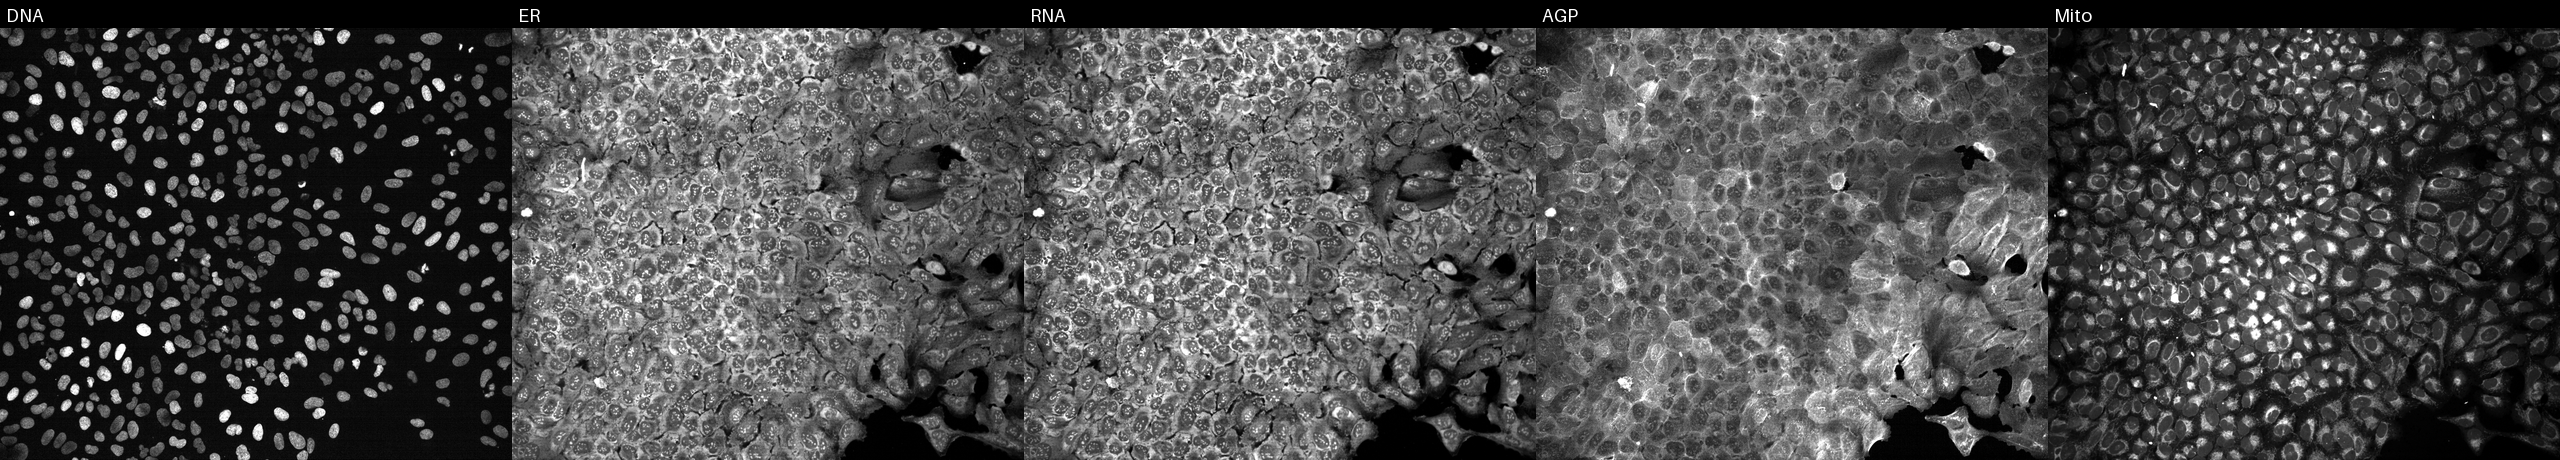
Five-channel Cell Painting image of U2OS cells with SLC23A3 knocked out by CRISPR. The five panels, left to right, show Hoechst 33342, concanavalin A, SYTO 14, phalloidin and WGA, MitoTracker. Source 13, plate CP-CC9-R2-01, well C22.